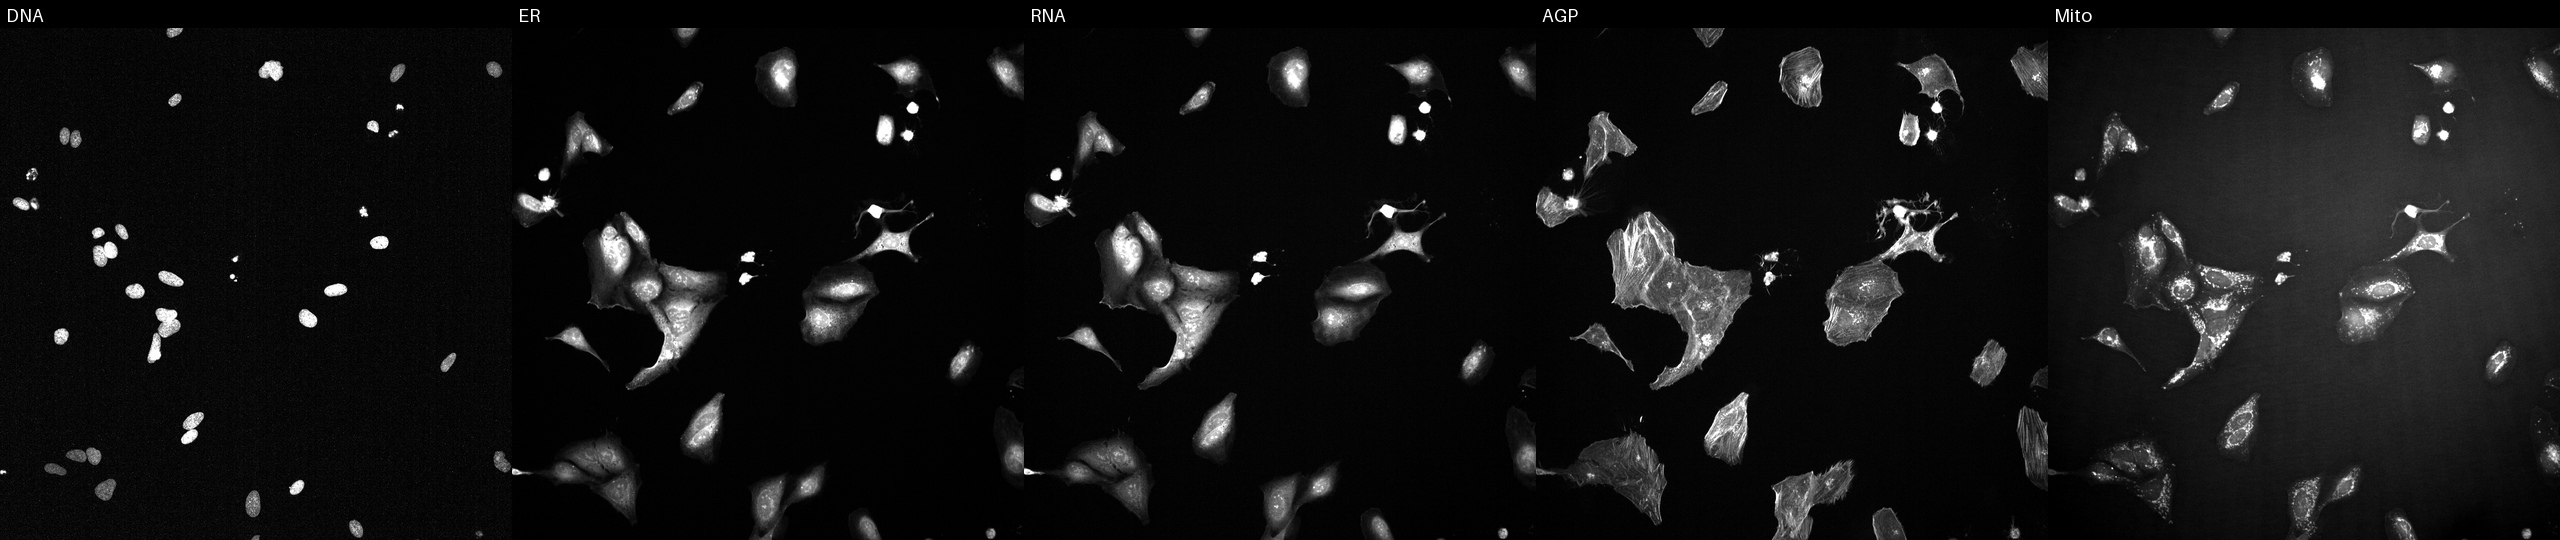
JUMP Cell Painting — TARGET2 plate. U2OS cells exposed to a small-molecule compound (InChIKey AYCPARAPKDAOEN-UHFFFAOYSA-N) (JUMP id JCP2022_004587). From left to right: Hoechst 33342, concanavalin A, SYTO 14, phalloidin and WGA, MitoTracker.